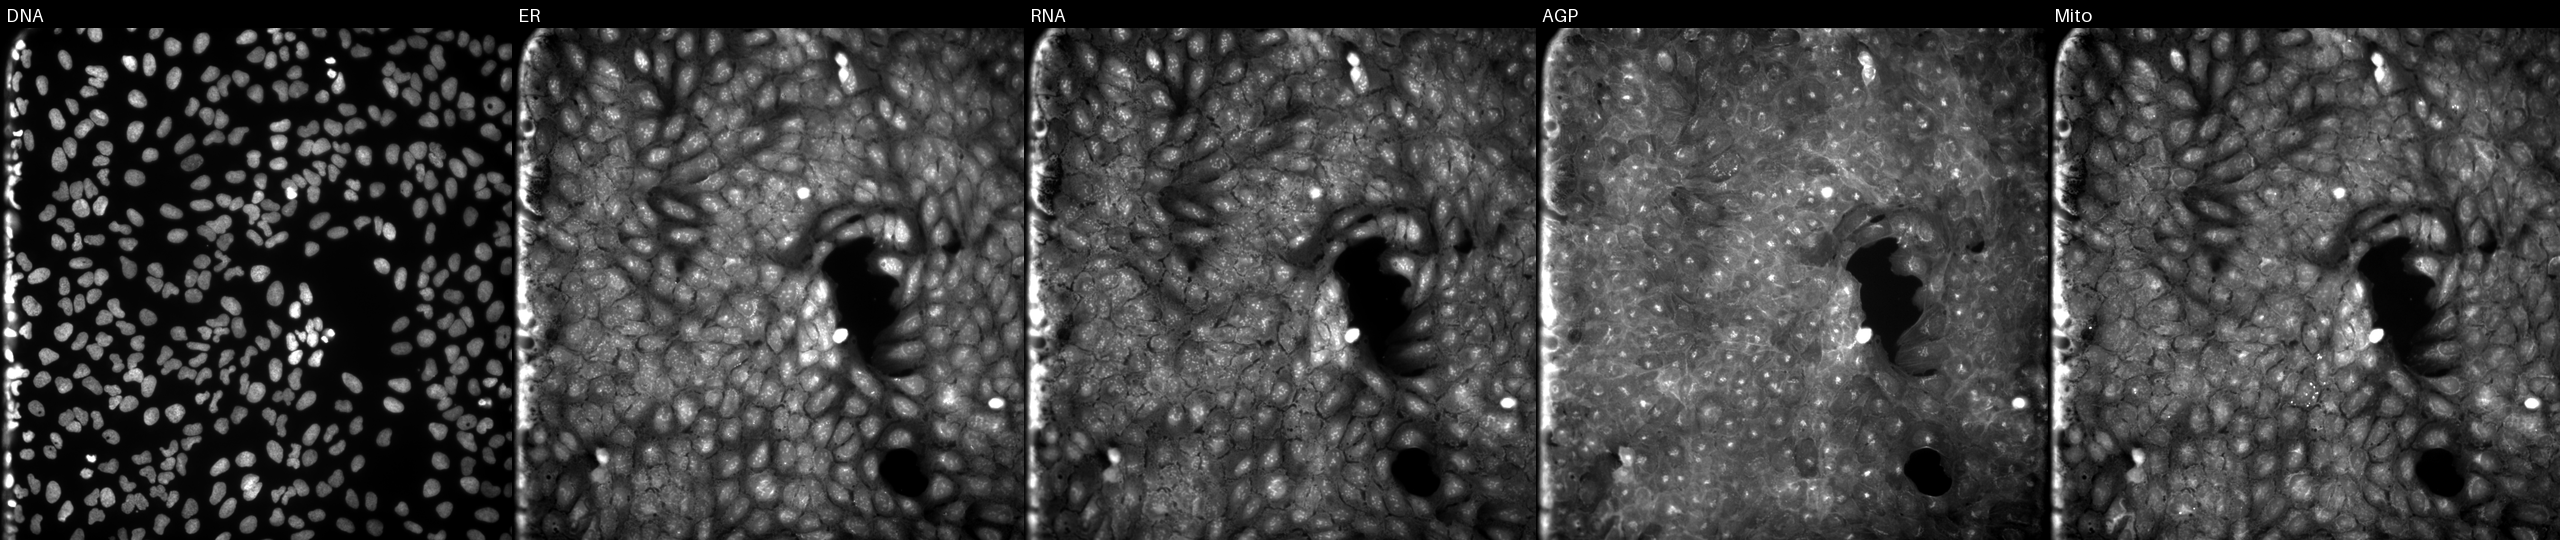
This image strip shows the five Cell Painting channels for a single field of U2OS cells treated with a small-molecule compound. The five panels, left to right, show Hoechst 33342, concanavalin A, SYTO 14, phalloidin and WGA, MitoTracker. Source 9, plate GR00003382, well S12.